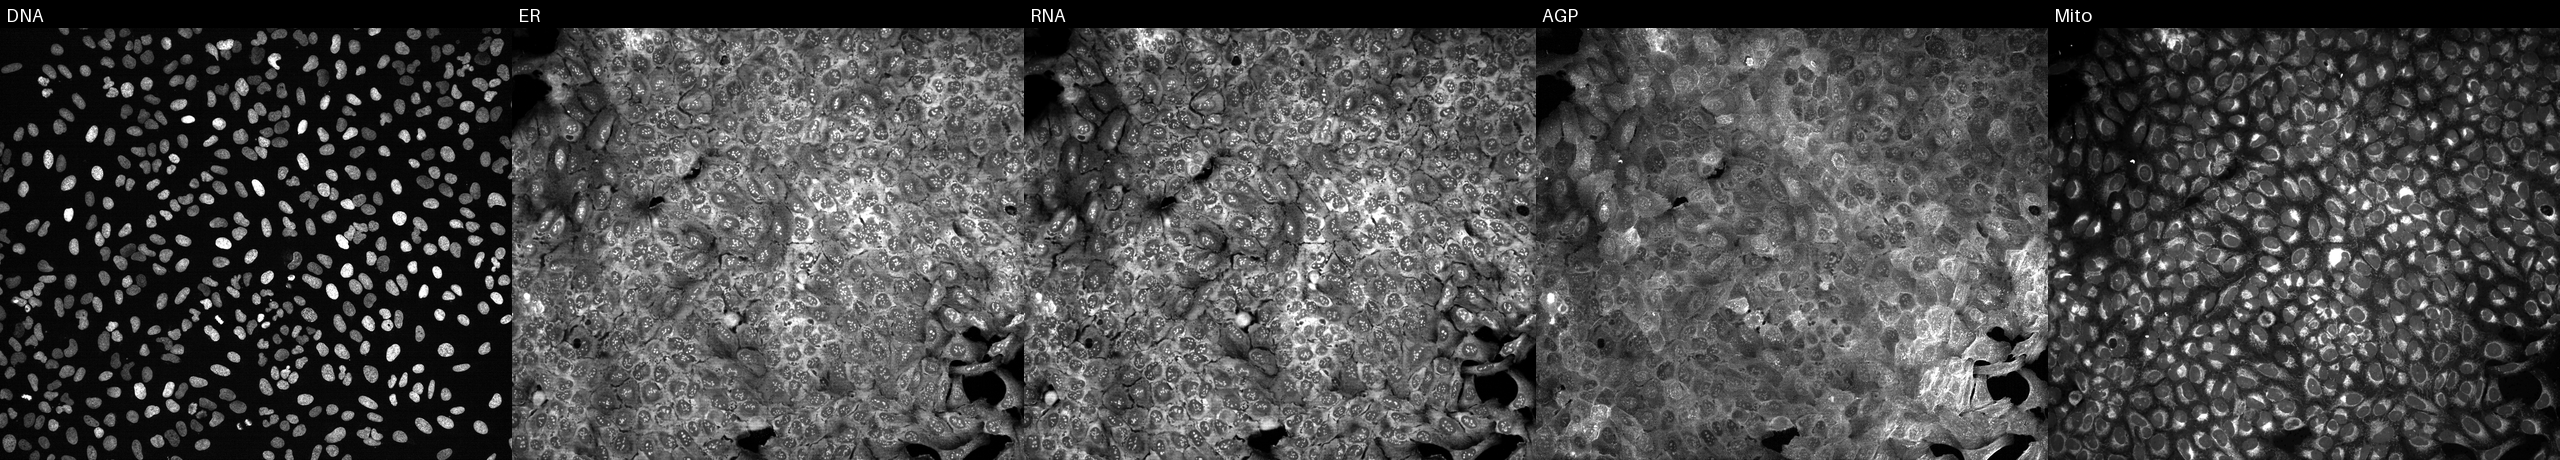
U2OS cells, Cell Painting assay, with KITLG knocked out by CRISPR (JUMP id JCP2022_803696). From left to right: DNA, ER, RNA, AGP, and Mito. Each panel is percentile-stretched 16-bit fluorescence. Source 13, plate CP-CC9-R2-01, well M08.